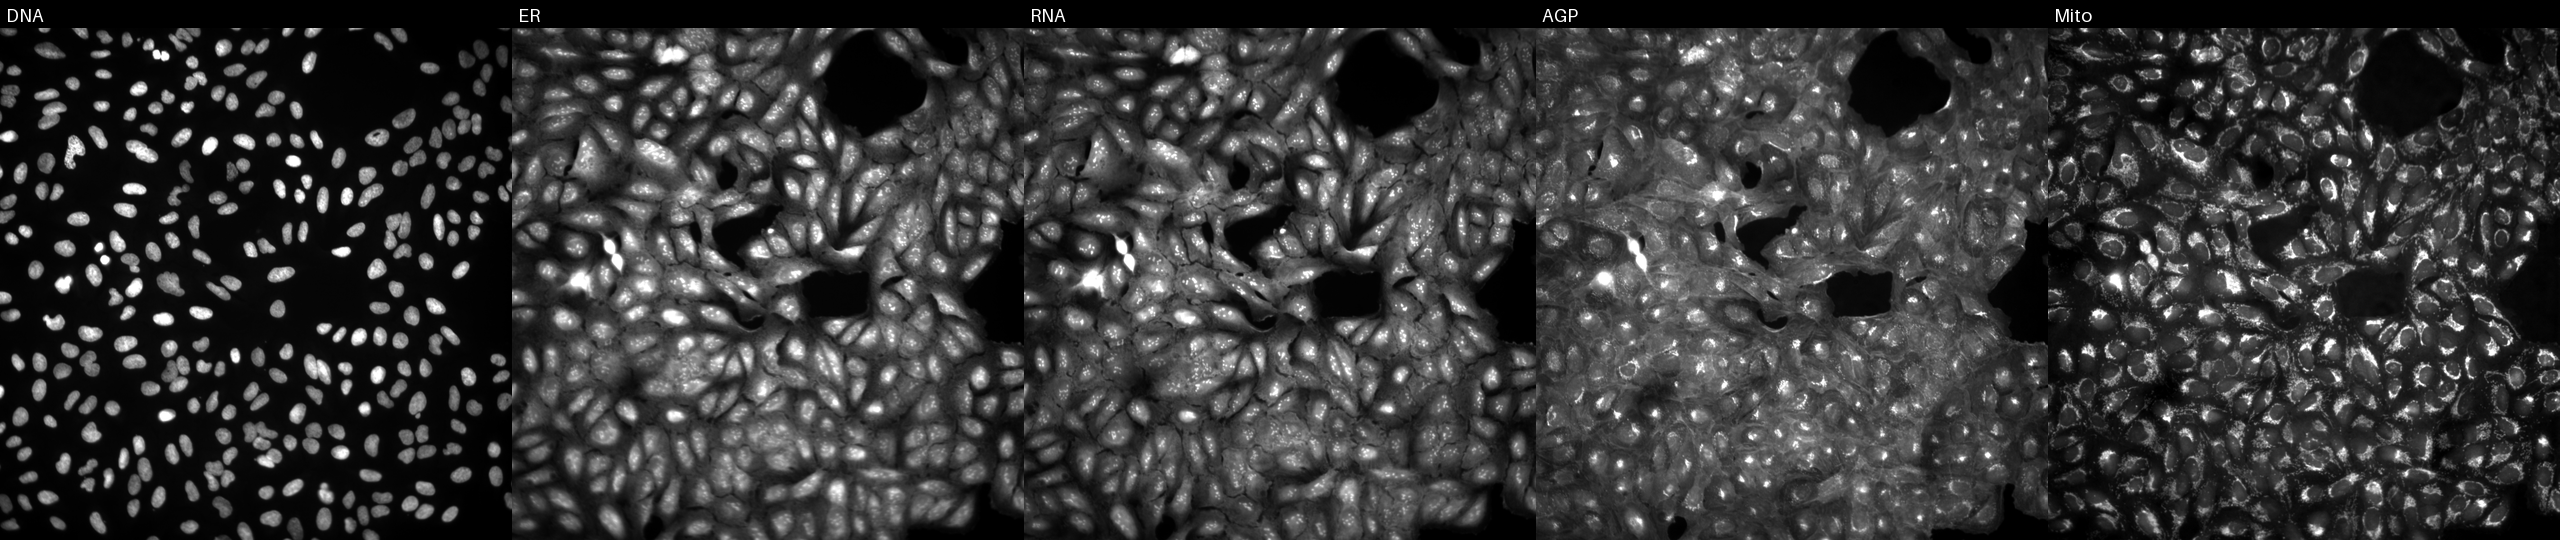
Five-channel Cell Painting image of U2OS cells in an empty control well (no perturbation) (JUMP id JCP2022_999999). The five panels, left to right, show DNA (nuclei); ER (endoplasmic reticulum); RNA (nucleoli and cytoplasmic RNA); AGP (actin cytoskeleton, Golgi, and plasma membrane); Mito (mitochondria).